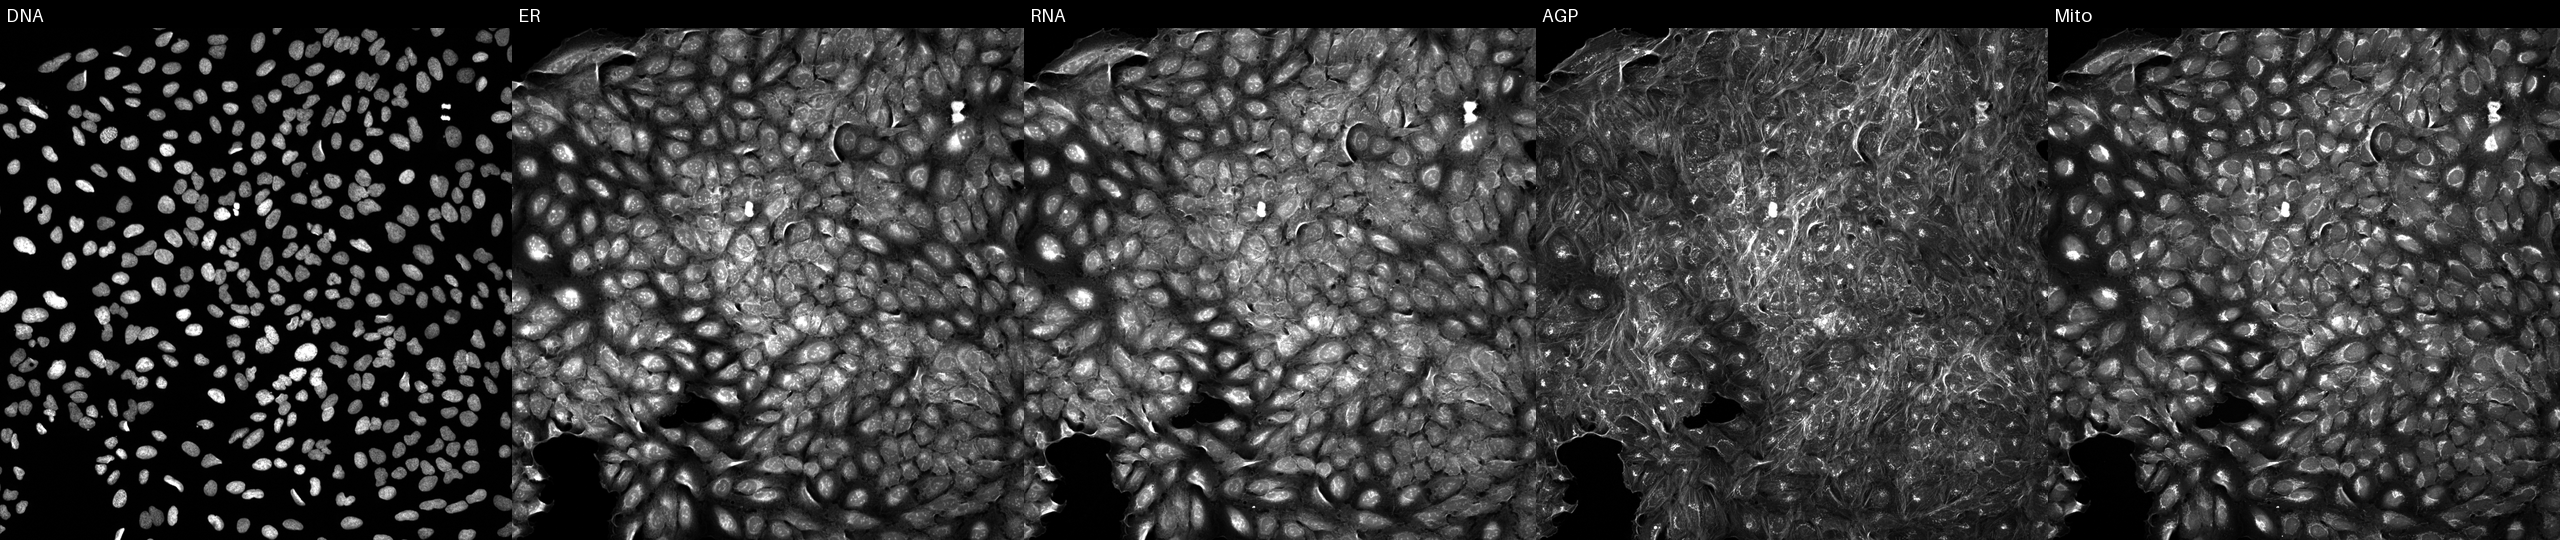
U2OS cells, Cell Painting assay, perturbed with a small-molecule compound (InChIKey XNFKZQDEMPWXPZ-UHFFFAOYSA-N) [SMILES: Cn1nccc1C1CCCN(C(C(N)=O)c2ccc(F)cc2)C1]. The five panels, left to right, show DNA (nuclei); ER (endoplasmic reticulum); RNA (nucleoli and cytoplasmic RNA); AGP (actin cytoskeleton, Golgi, and plasma membrane); Mito (mitochondria). Each panel is percentile-stretched 16-bit fluorescence.